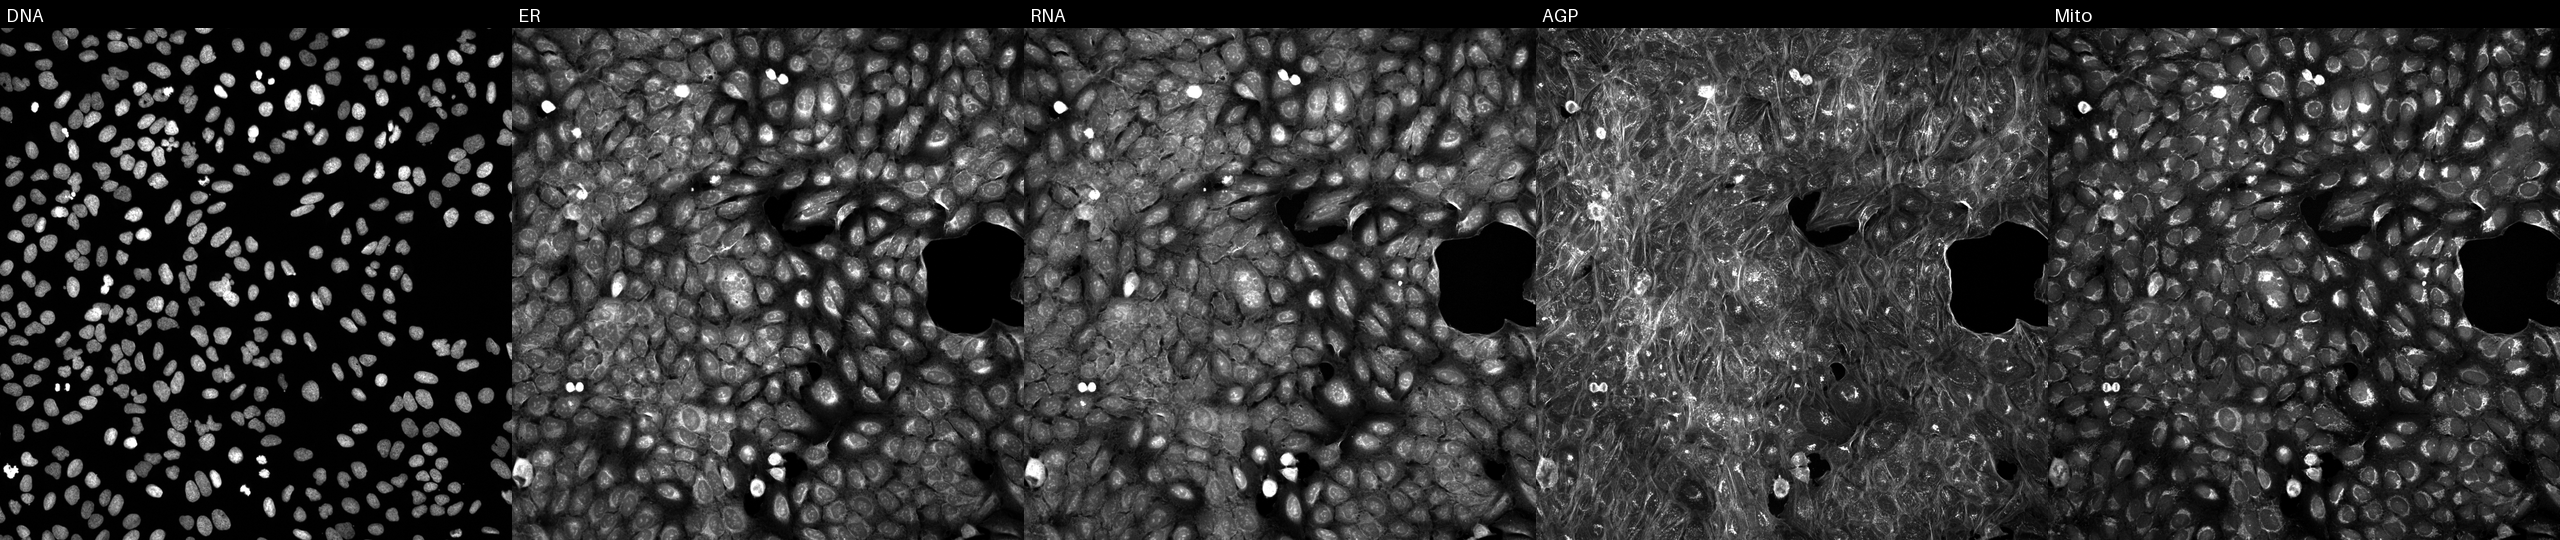
Five-channel Cell Painting image of U2OS cells exposed to DMSO alone as a negative control. Channels (left→right): Hoechst 33342, concanavalin A, SYTO 14, phalloidin and WGA, MitoTracker. Source 5, plate ACPJUM012, well L23.